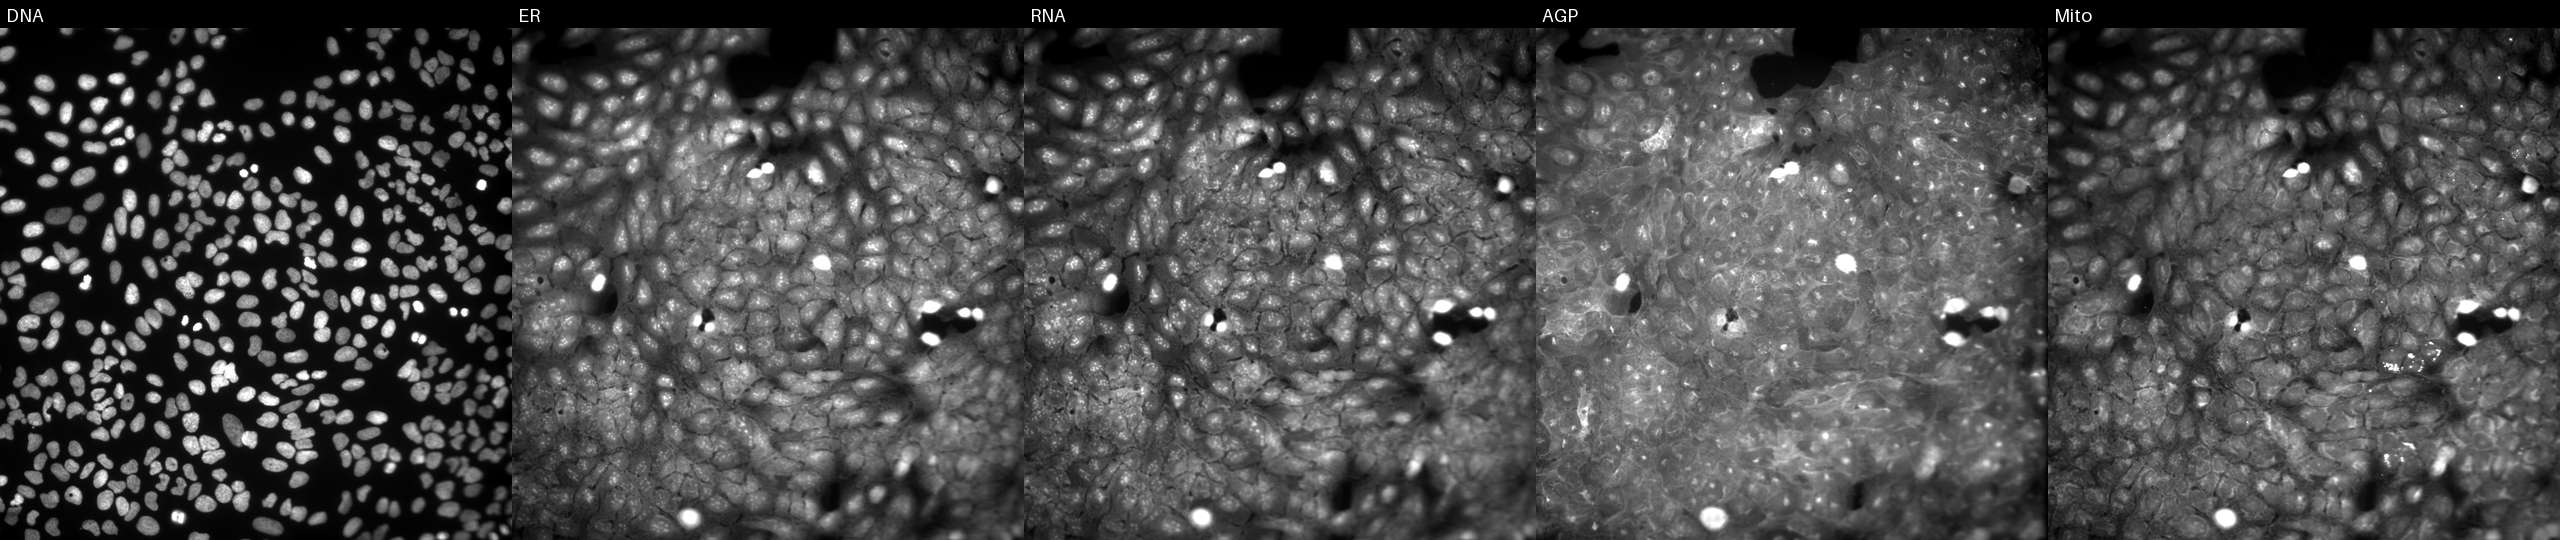
U2OS cells, Cell Painting assay, perturbed with a small-molecule compound (InChIKey MSCCLVDISHXUHX-UHFFFAOYSA-N) (JUMP id JCP2022_056168). From left to right: DNA (nuclei); ER (endoplasmic reticulum); RNA (nucleoli and cytoplasmic RNA); AGP (actin cytoskeleton, Golgi, and plasma membrane); Mito (mitochondria). Each panel is percentile-stretched 16-bit fluorescence.